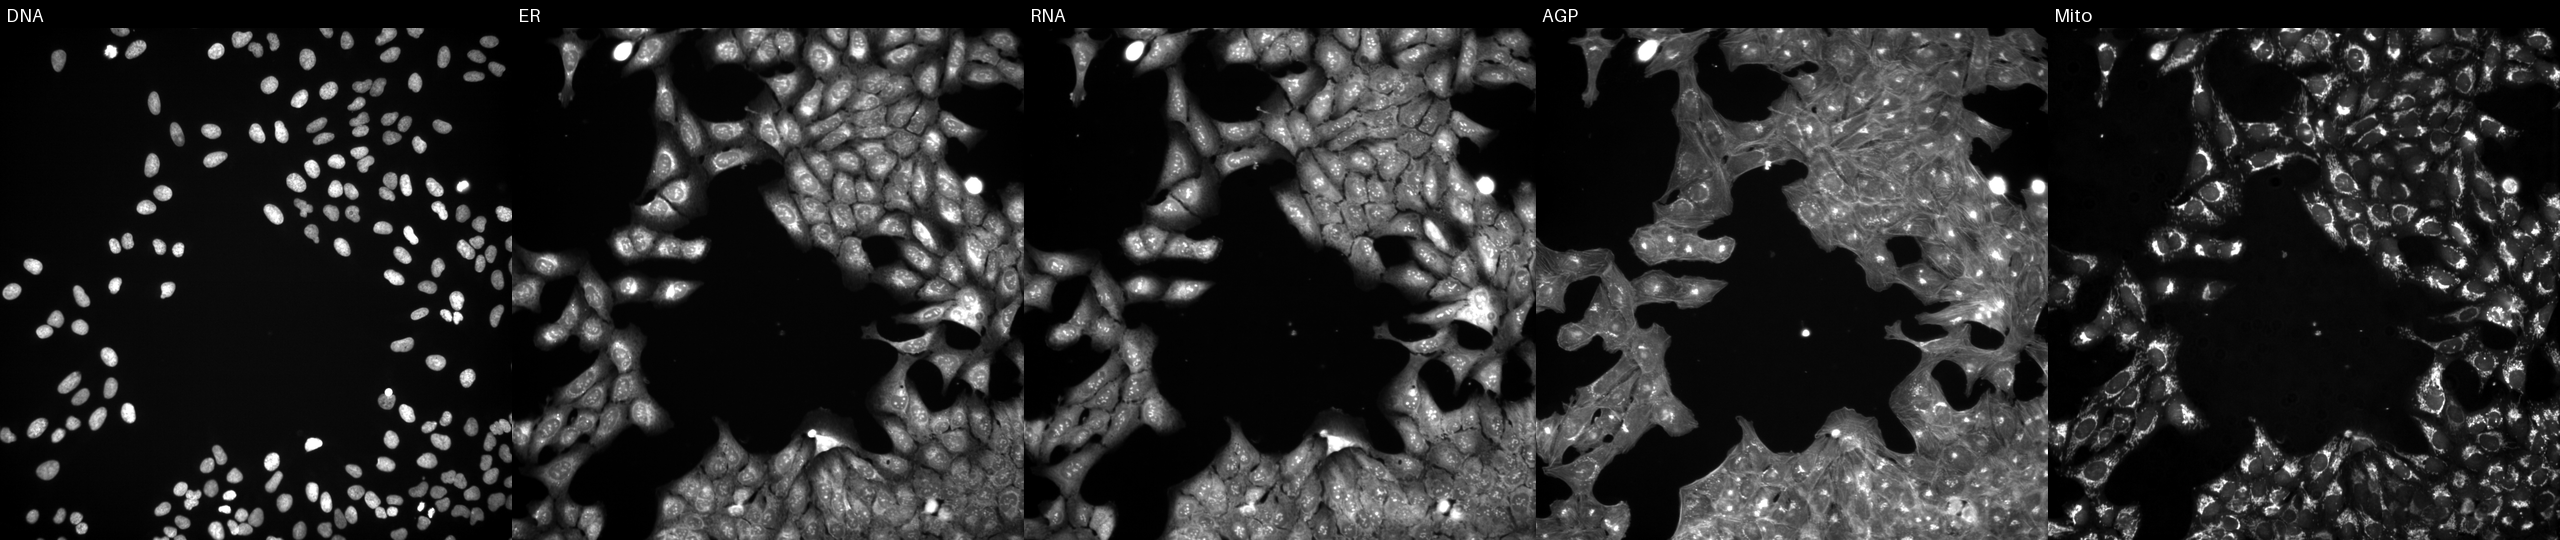
The five panels, left to right, show DNA (nuclei); ER (endoplasmic reticulum); RNA (nucleoli and cytoplasmic RNA); AGP (actin cytoskeleton, Golgi, and plasma membrane); Mito (mitochondria). U2OS osteosarcoma cells perturbed with a small-molecule compound (InChIKey JTUHFAZROIEYCA-UHFFFAOYSA-N). Cell Painting assay, JUMP-CP dataset. Source 3, plate BR5867b3, well F20.